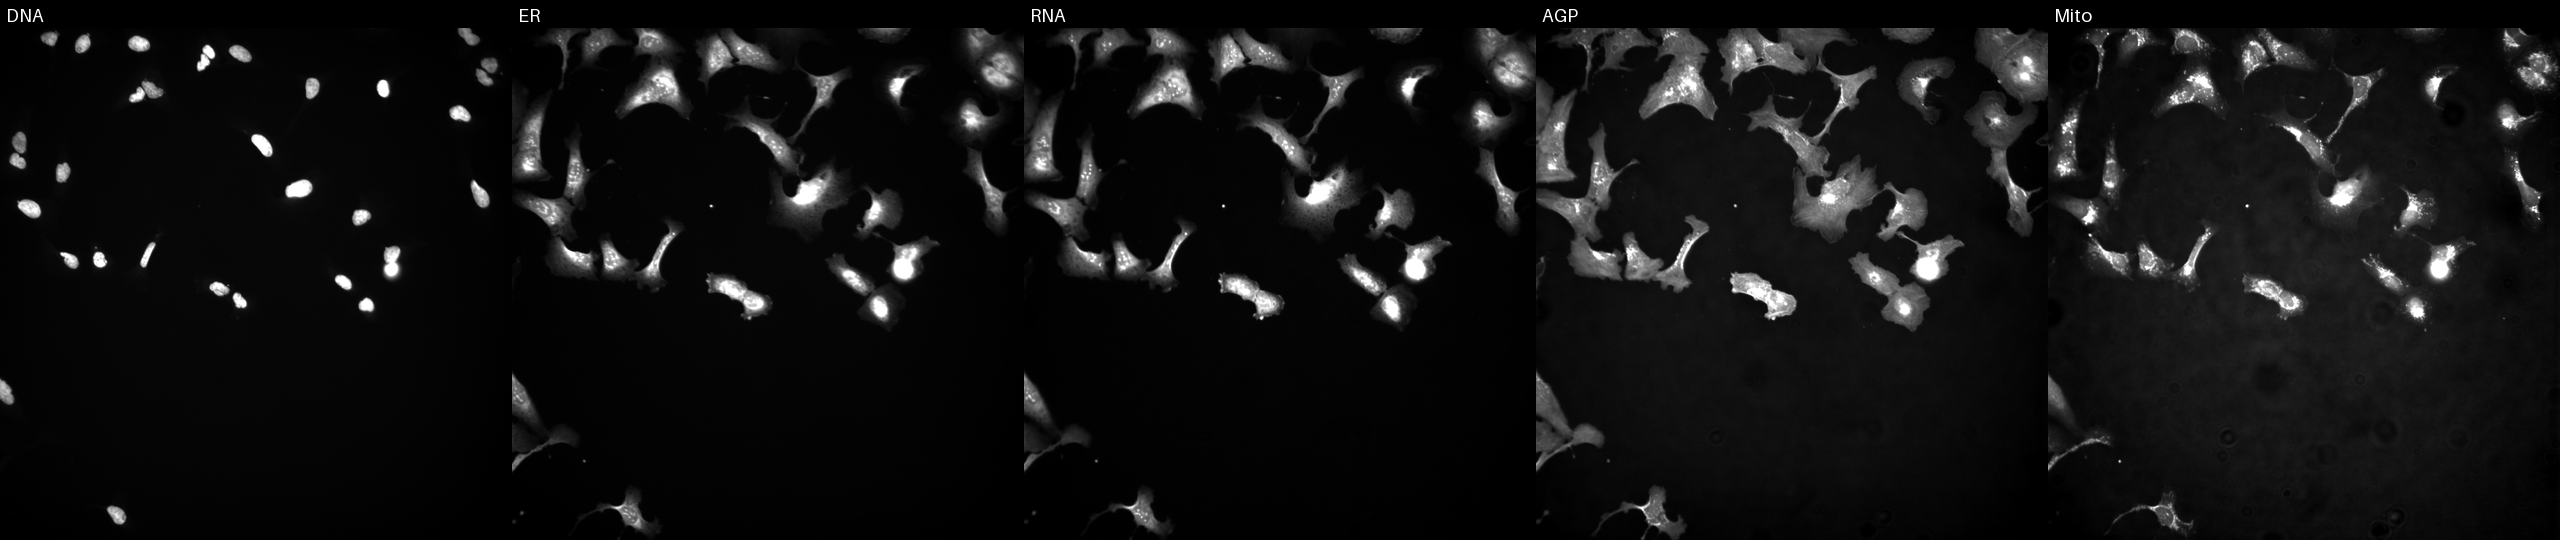
JUMP Cell Painting — ORF plate. U2OS cells with LOC647279 overexpressed (ORF) (JUMP id JCP2022_914338). Channels (left→right): DNA, ER, RNA, AGP, and Mito.